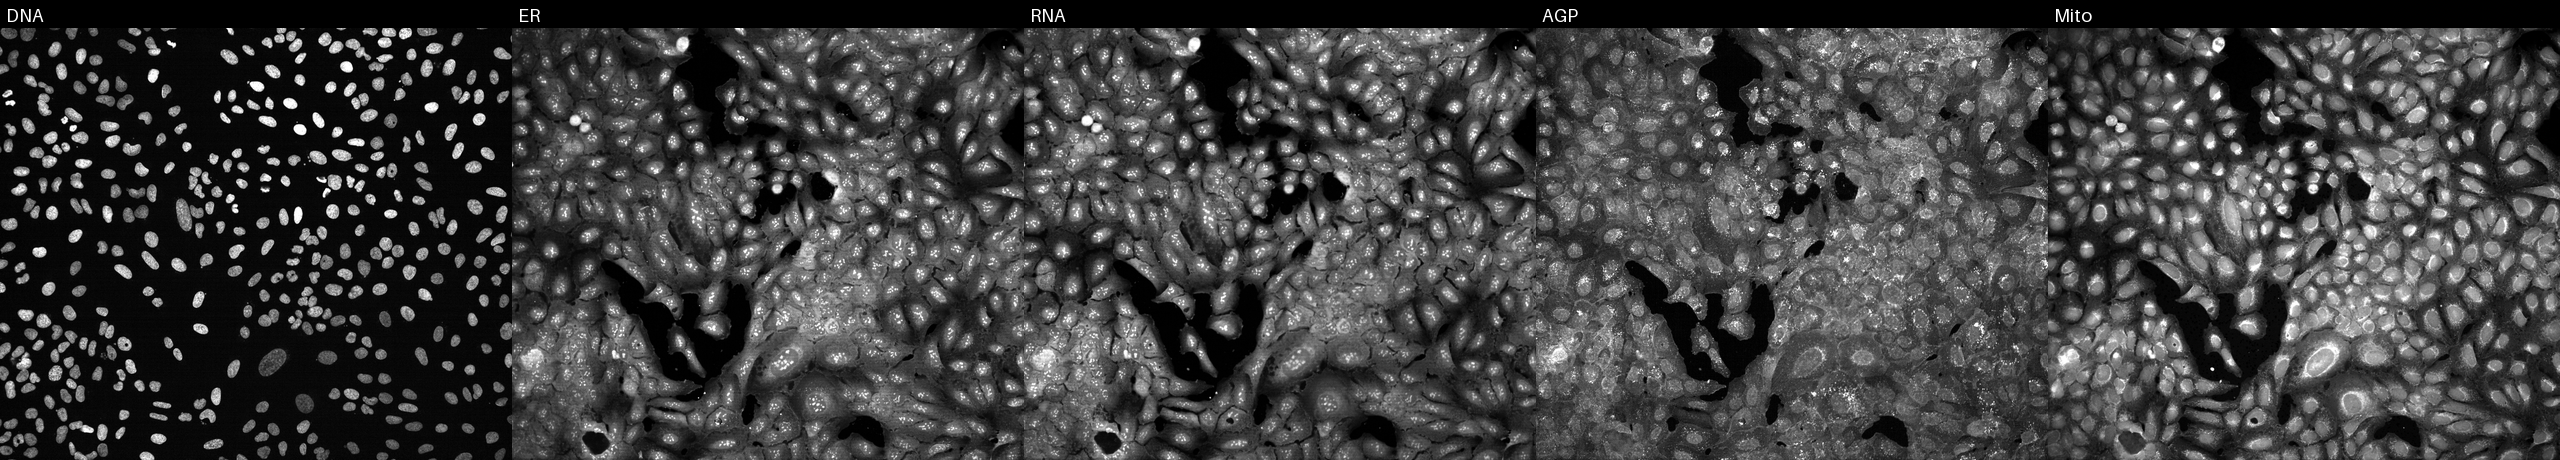
This image strip shows the five Cell Painting channels for a single field of U2OS cells with APOBEC3D knocked out by CRISPR (JUMP id JCP2022_800520). The five panels, left to right, show Hoechst 33342, concanavalin A, SYTO 14, phalloidin and WGA, MitoTracker.